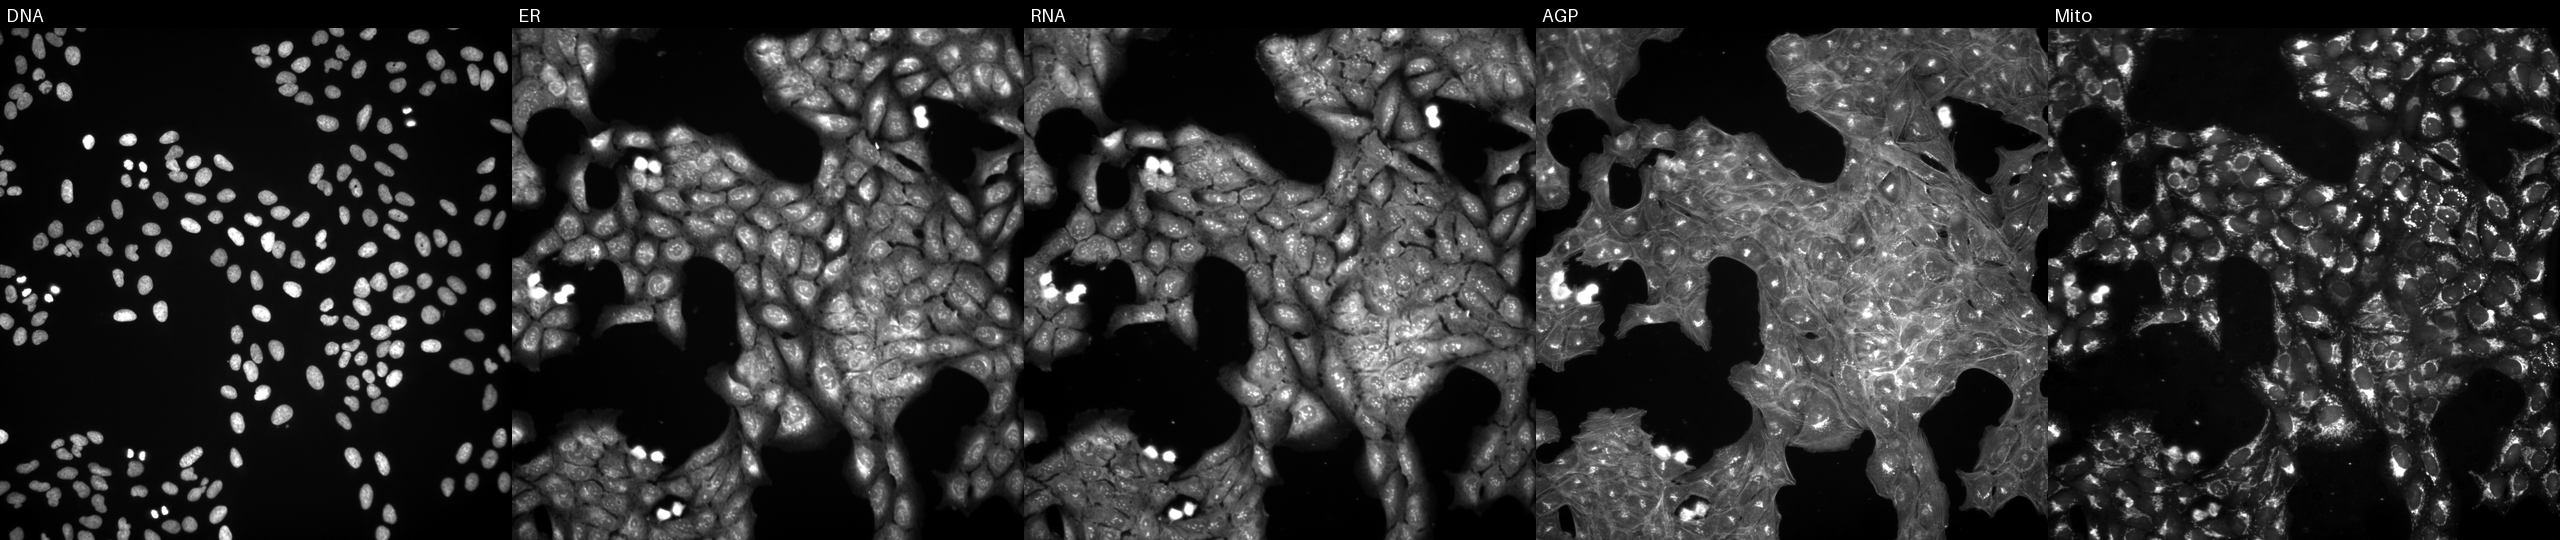
High-content fluorescence microscopy (Cell Painting). Cell line: U2OS. Perturbation: treated with a small-molecule compound. Panels show, left to right, DNA, ER, RNA, AGP, and Mito. Source 3, plate JCPQC052, well E06.